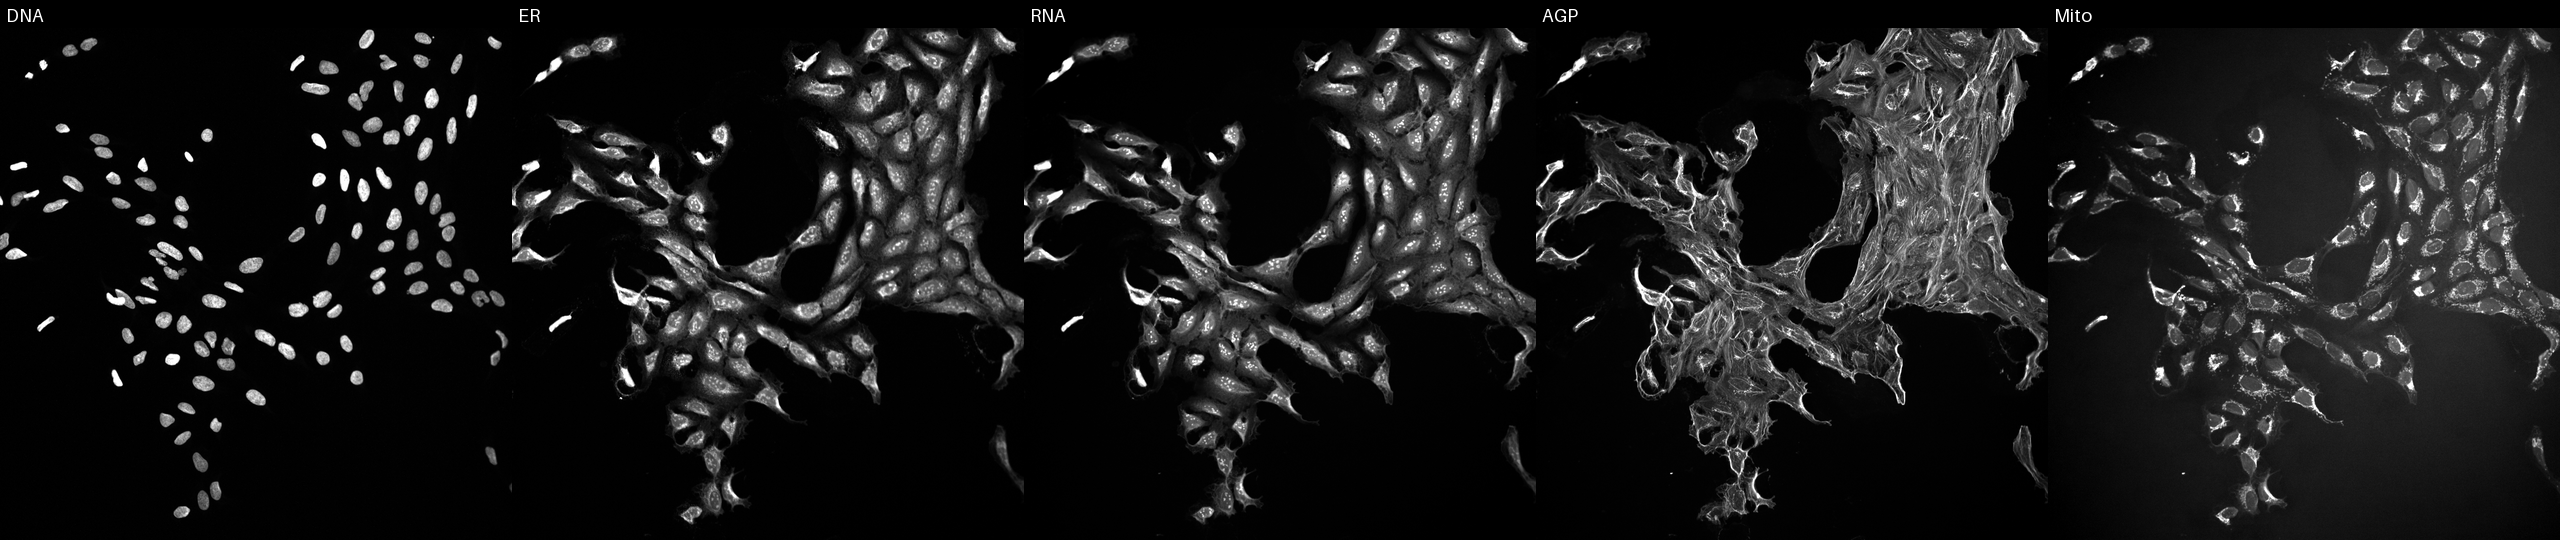
High-content fluorescence microscopy (Cell Painting). Cell line: U2OS. Perturbation: perturbed with a small-molecule compound. Channels (left→right): Hoechst 33342, concanavalin A, SYTO 14, phalloidin and WGA, MitoTracker.